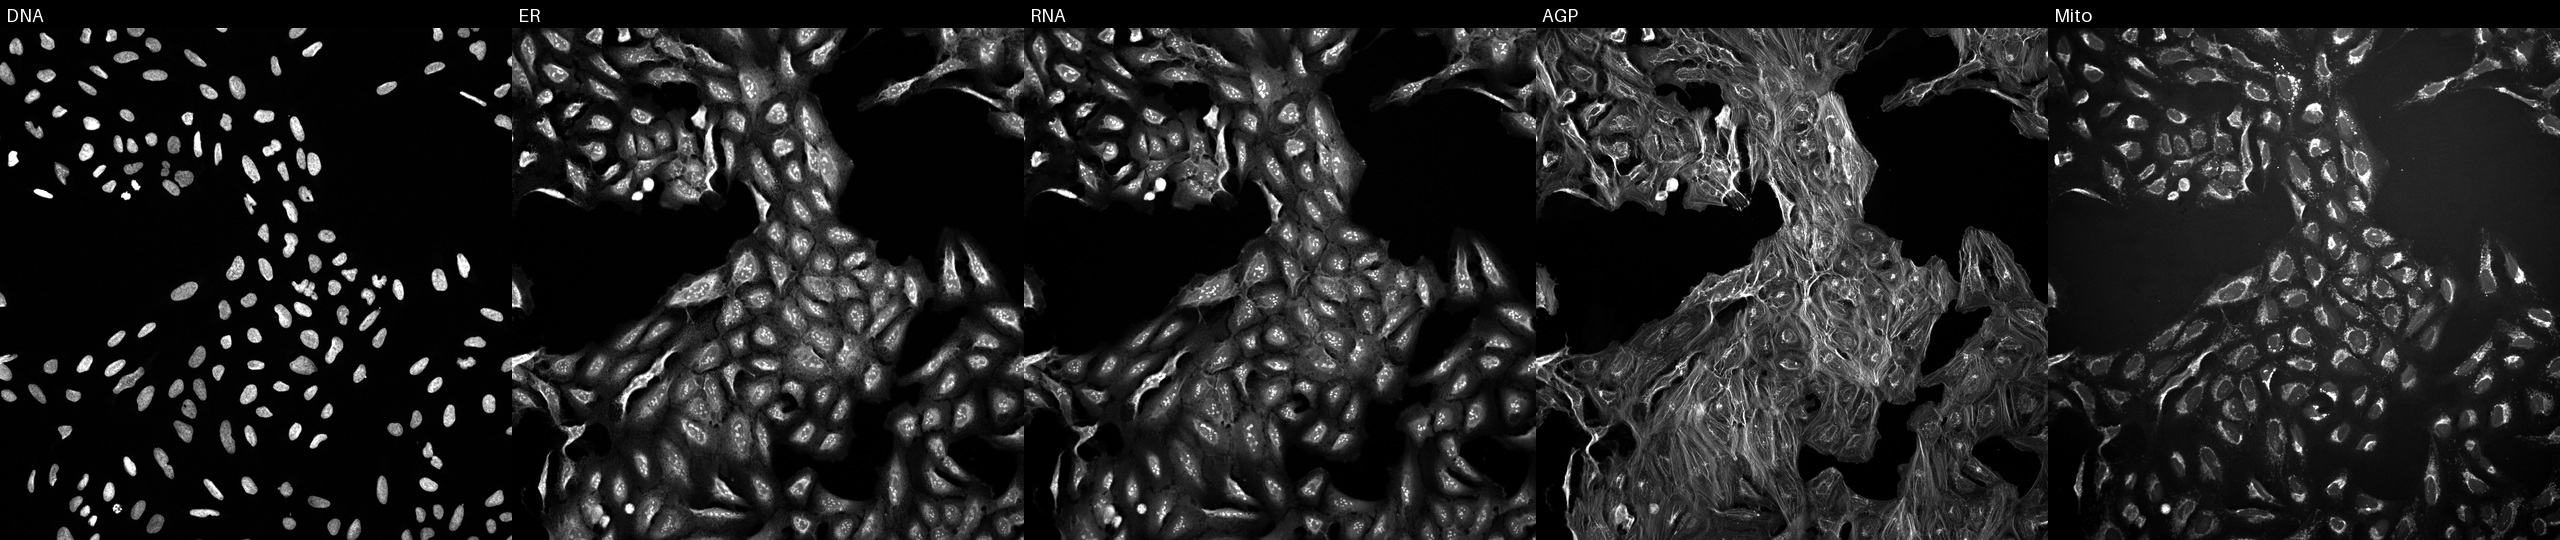
JUMP Cell Painting — TARGET2 plate. U2OS cells exposed to a small-molecule compound (InChIKey QQGWEXFLMJGCAL-UHFFFAOYSA-N). Channels (left→right): DNA (nuclei); ER (endoplasmic reticulum); RNA (nucleoli and cytoplasmic RNA); AGP (actin cytoskeleton, Golgi, and plasma membrane); Mito (mitochondria).